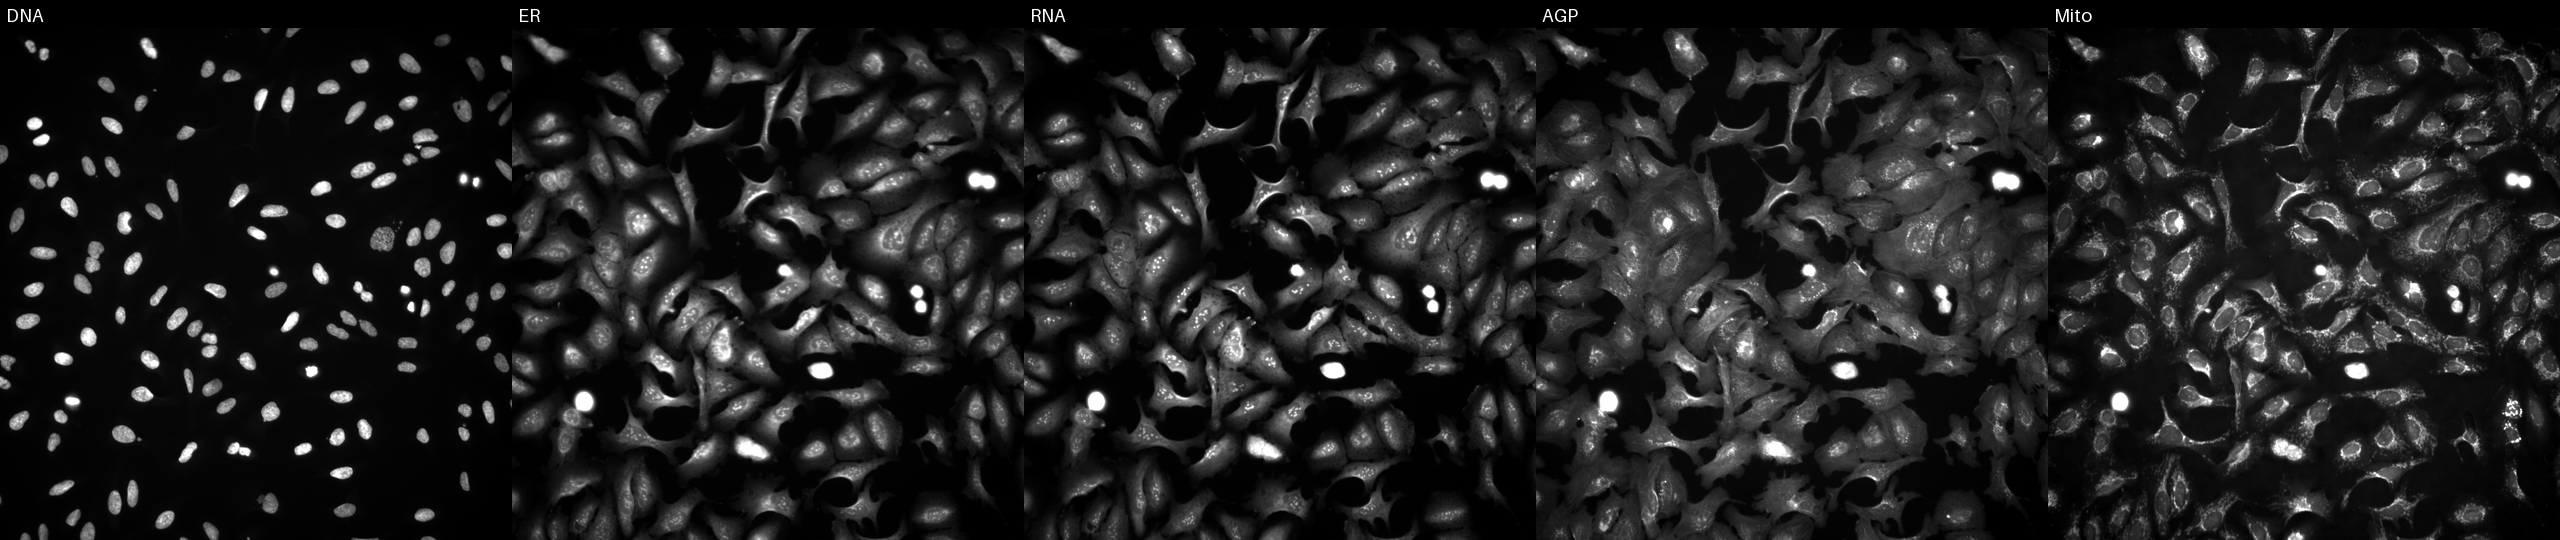
This image strip shows the five Cell Painting channels for a single field of U2OS cells overexpressing H2AC20 via ORF transduction. From left to right: DNA, ER, RNA, AGP, and Mito.